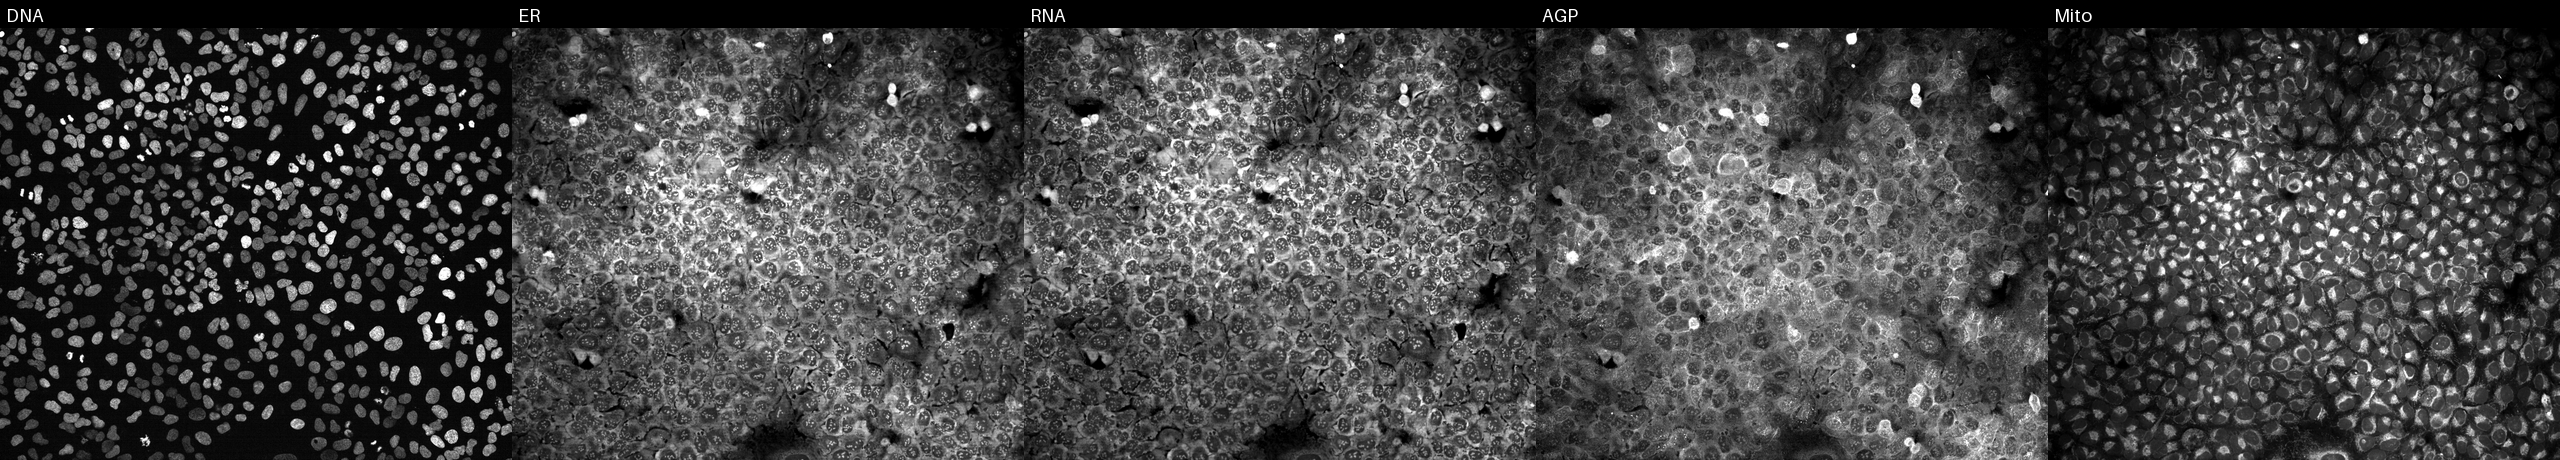
U2OS cells, Cell Painting assay, CRISPR-edited to disrupt LOXL2 (JUMP id JCP2022_803879). Channels (left→right): DNA (nuclei); ER (endoplasmic reticulum); RNA (nucleoli and cytoplasmic RNA); AGP (actin cytoskeleton, Golgi, and plasma membrane); Mito (mitochondria). Each panel is percentile-stretched 16-bit fluorescence.